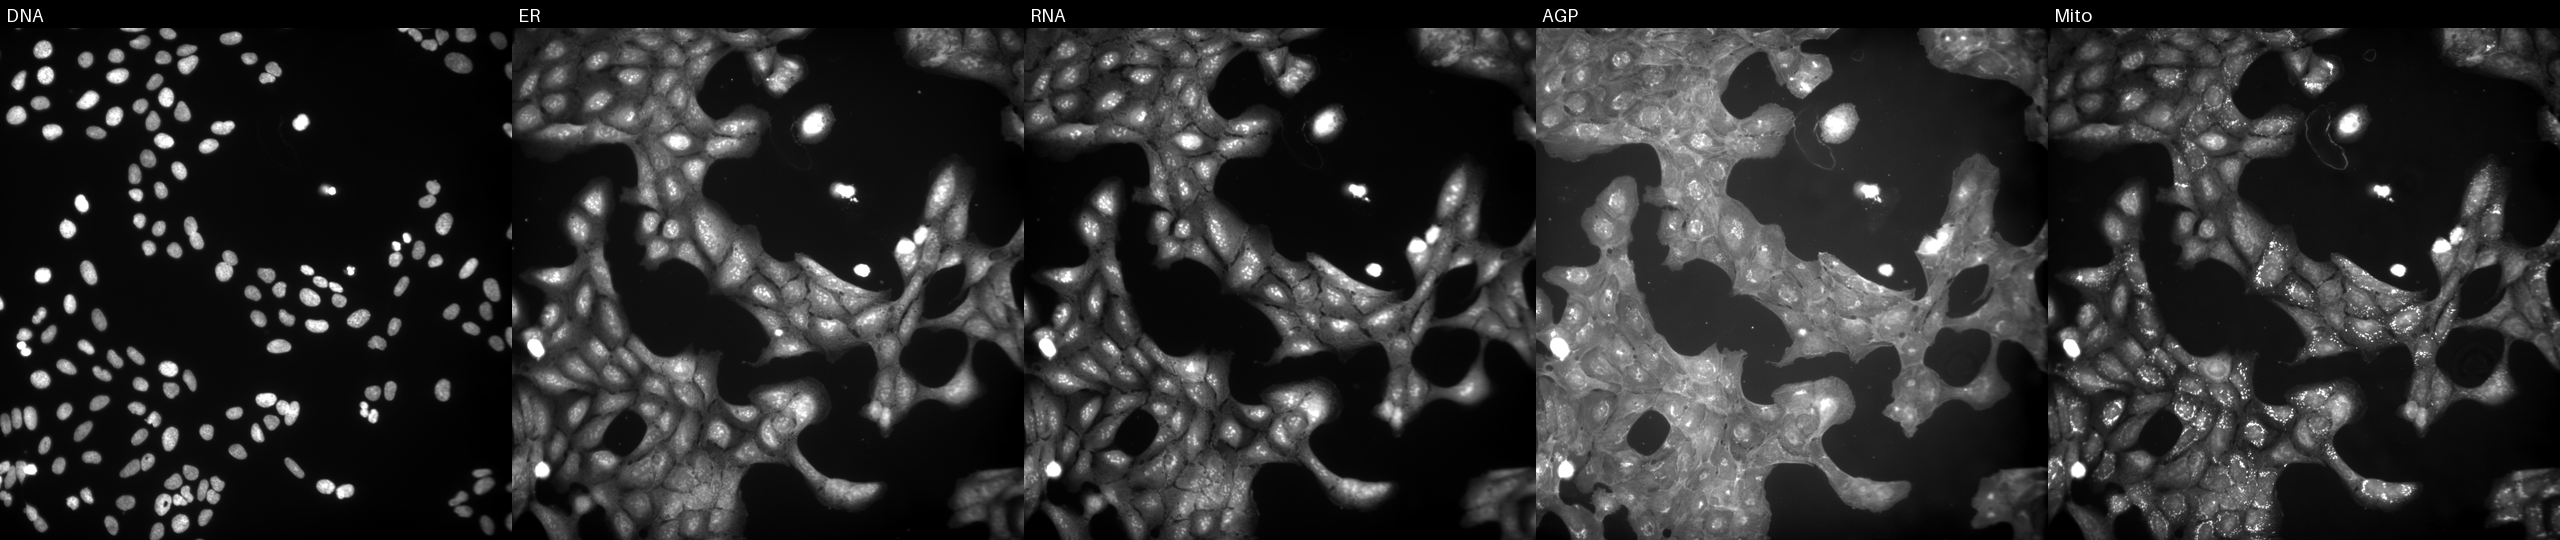
Channels (left→right): Hoechst 33342, concanavalin A, SYTO 14, phalloidin and WGA, MitoTracker. U2OS osteosarcoma cells treated with a small-molecule compound [SMILES: COc1cc(OC)c(C2Nc3cccc4cccc(c34)N2)c(OC)c1] (JUMP id JCP2022_094680). Cell Painting assay, JUMP-CP dataset. Source 9, plate GR00003381, well A44.